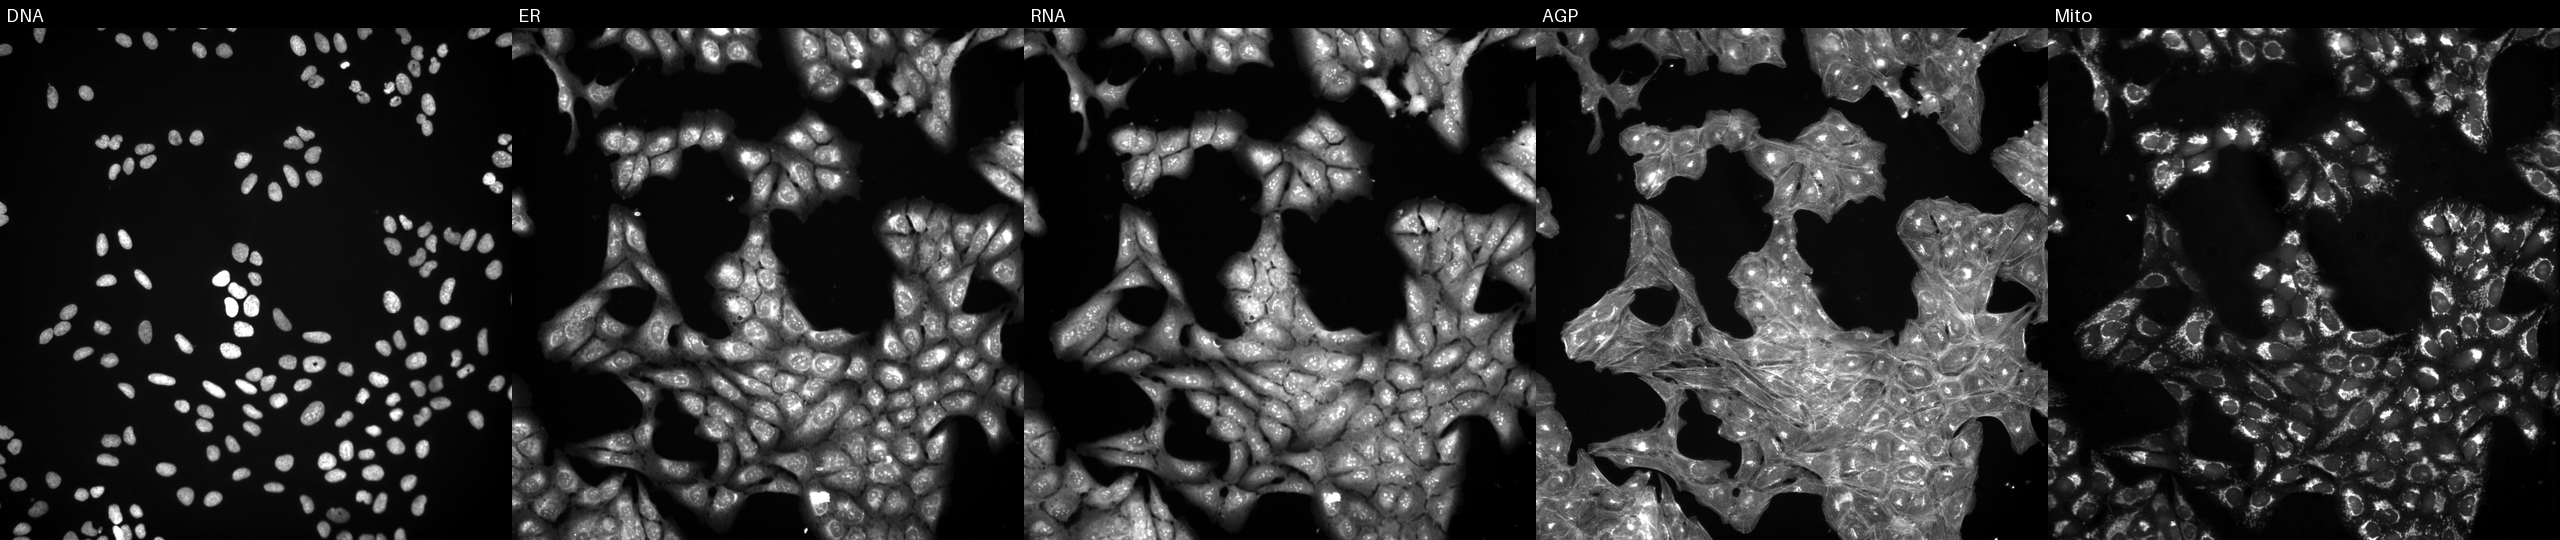
U2OS cells, Cell Painting assay, treated with DMSO vehicle only (negative control). From left to right: DNA (nuclei); ER (endoplasmic reticulum); RNA (nucleoli and cytoplasmic RNA); AGP (actin cytoskeleton, Golgi, and plasma membrane); Mito (mitochondria). Each panel is percentile-stretched 16-bit fluorescence.